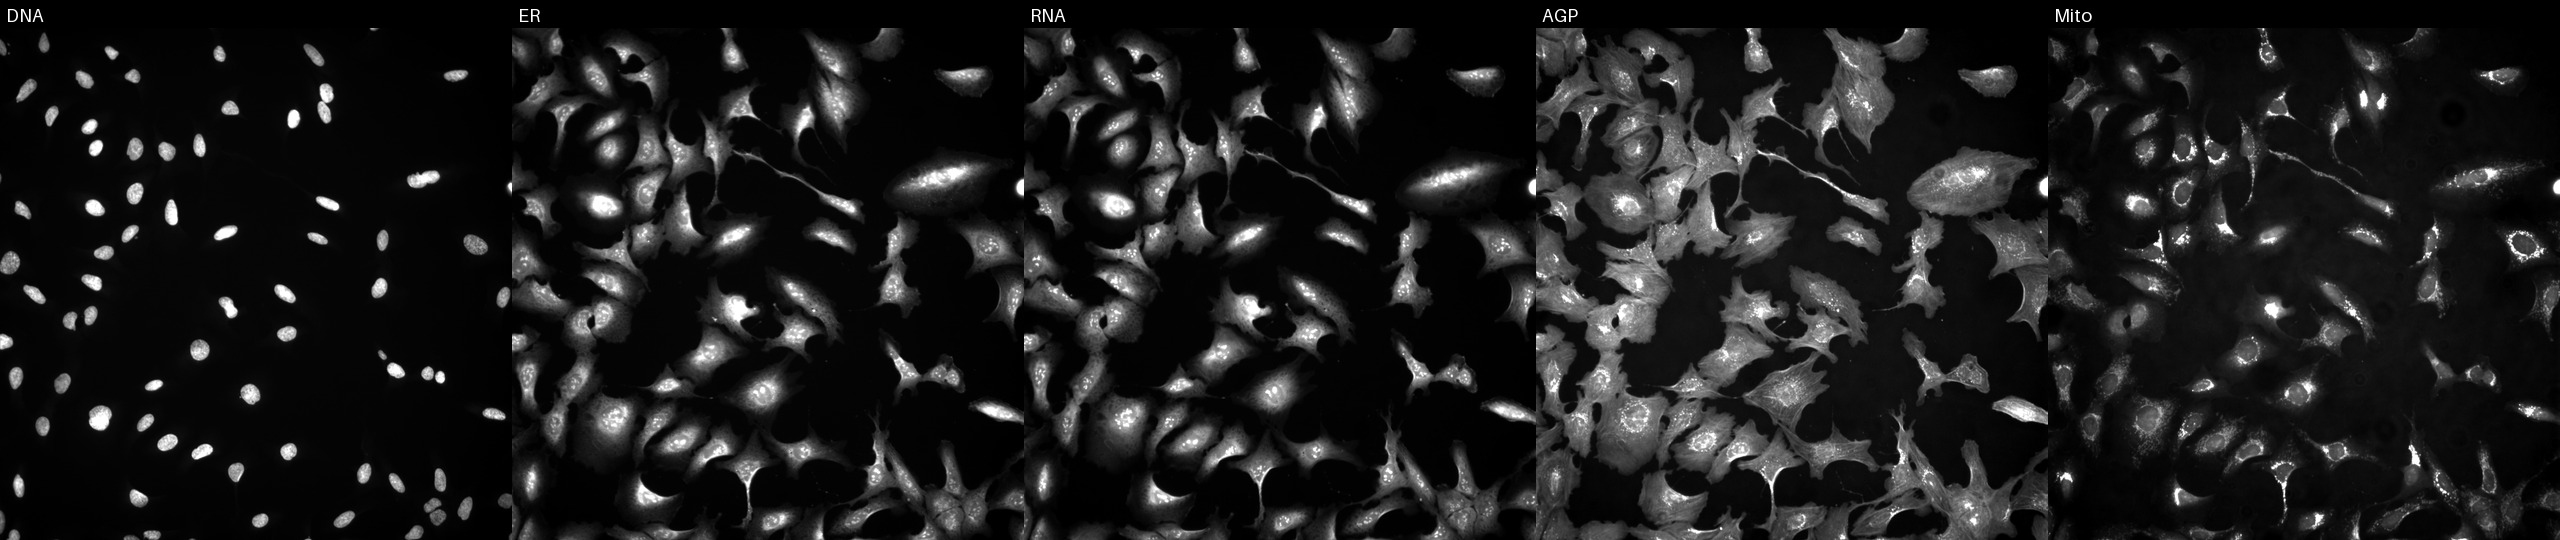
From left to right: DNA, ER, RNA, AGP, and Mito. U2OS osteosarcoma cells transduced with a failed ORF construct (JUMP BAD CONSTRUCT marker). Cell Painting assay, JUMP-CP dataset.